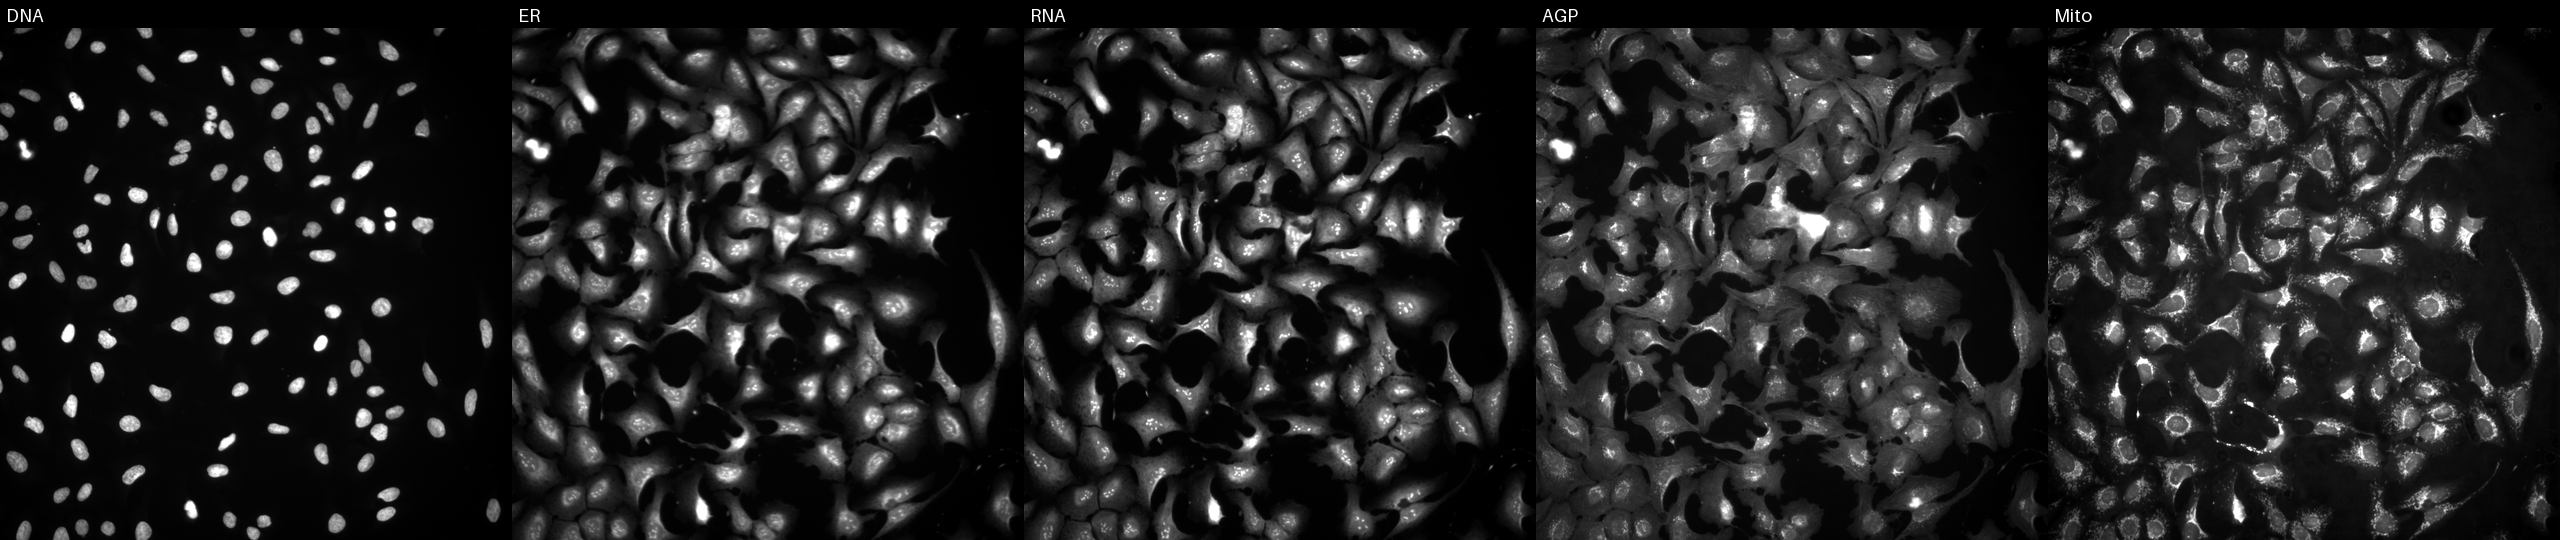
High-content fluorescence microscopy (Cell Painting). Cell line: U2OS. Perturbation: overexpressing NPRL3 via ORF transduction (JUMP id JCP2022_901738). Channels (left→right): Hoechst 33342, concanavalin A, SYTO 14, phalloidin and WGA, MitoTracker. Source 4, plate BR00124787, well O01.